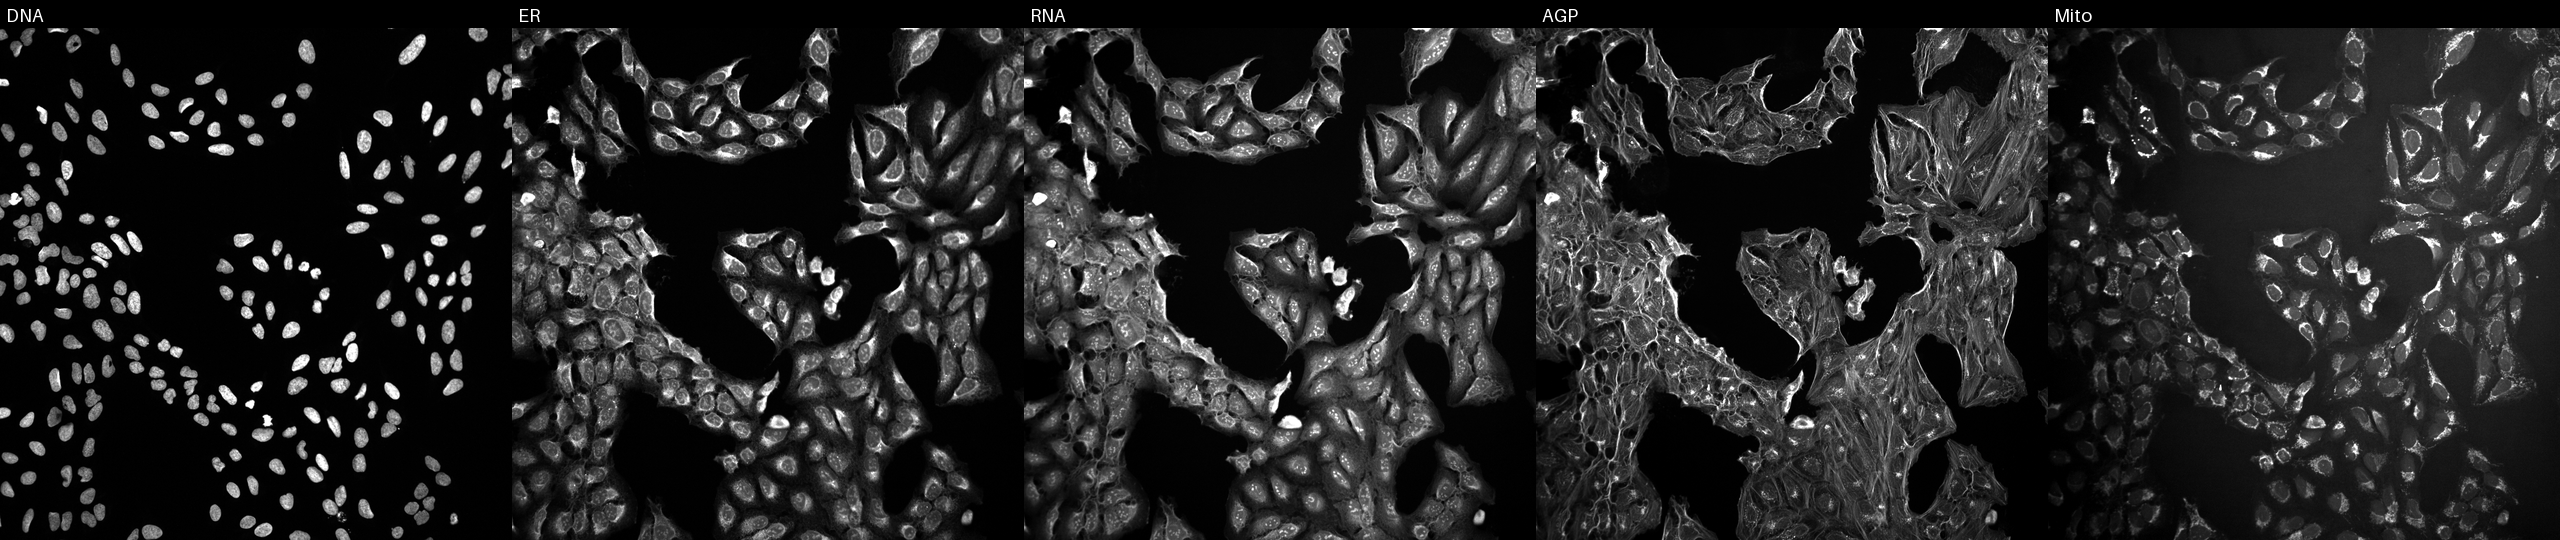
This image strip shows the five Cell Painting channels for a single field of U2OS cells perturbed with a small-molecule compound (InChIKey IXOOYZIGCDFAEQ-UHFFFAOYSA-N) [SMILES: Cn1cccc(C(=O)NCC(O)(c2ccccc2)C2CCOCC2)c1=O] (JUMP id JCP2022_038009). From left to right: DNA (nuclei); ER (endoplasmic reticulum); RNA (nucleoli and cytoplasmic RNA); AGP (actin cytoskeleton, Golgi, and plasma membrane); Mito (mitochondria). Source 10, plate Dest210531-152324, well L17.